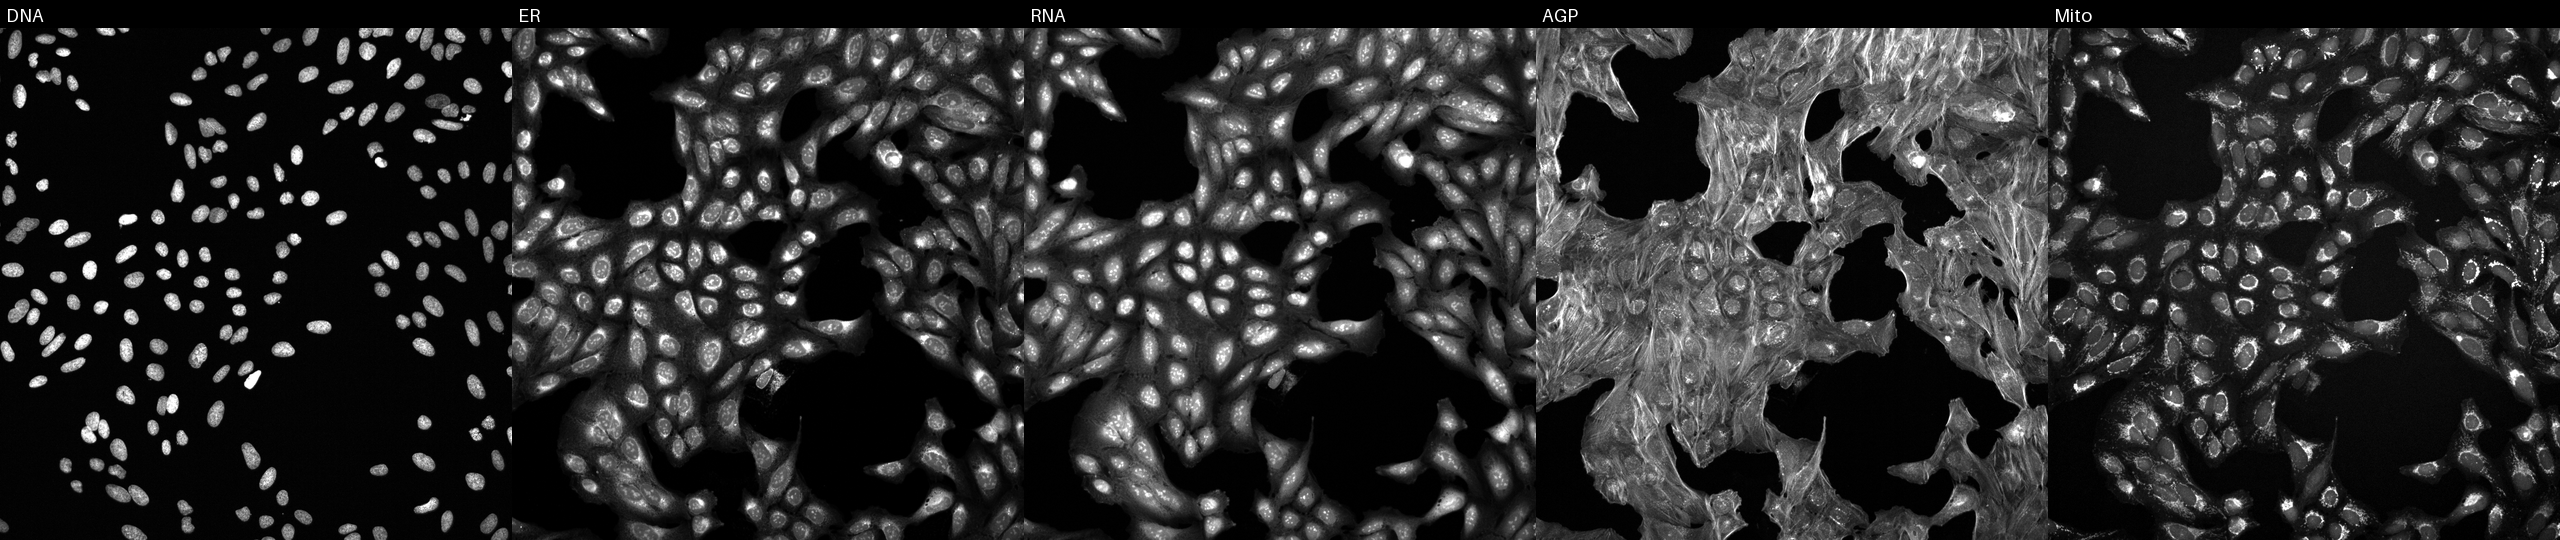
Five-channel Cell Painting image of U2OS cells treated with DMSO vehicle only (negative control) (JUMP id JCP2022_033924). From left to right: DNA, ER, RNA, AGP, and Mito. Source 6, plate 110000293083, well A02.